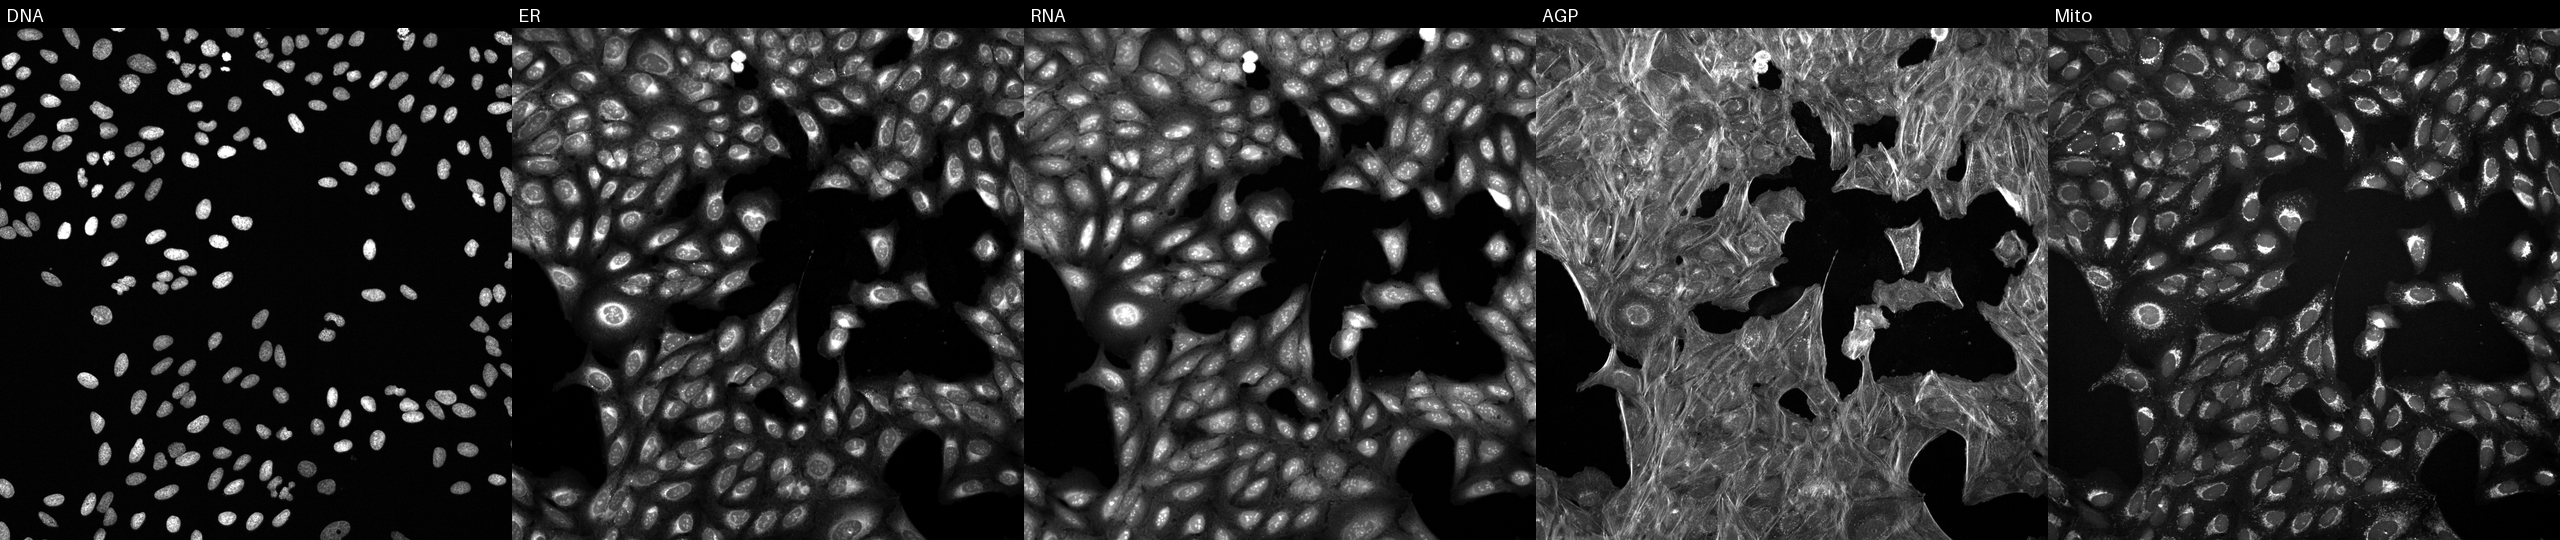
High-content fluorescence microscopy (Cell Painting). Cell line: U2OS. Perturbation: treated with a small-molecule compound. The five panels, left to right, show DNA, ER, RNA, AGP, and Mito. Source 6, plate 110000293082, well H05.